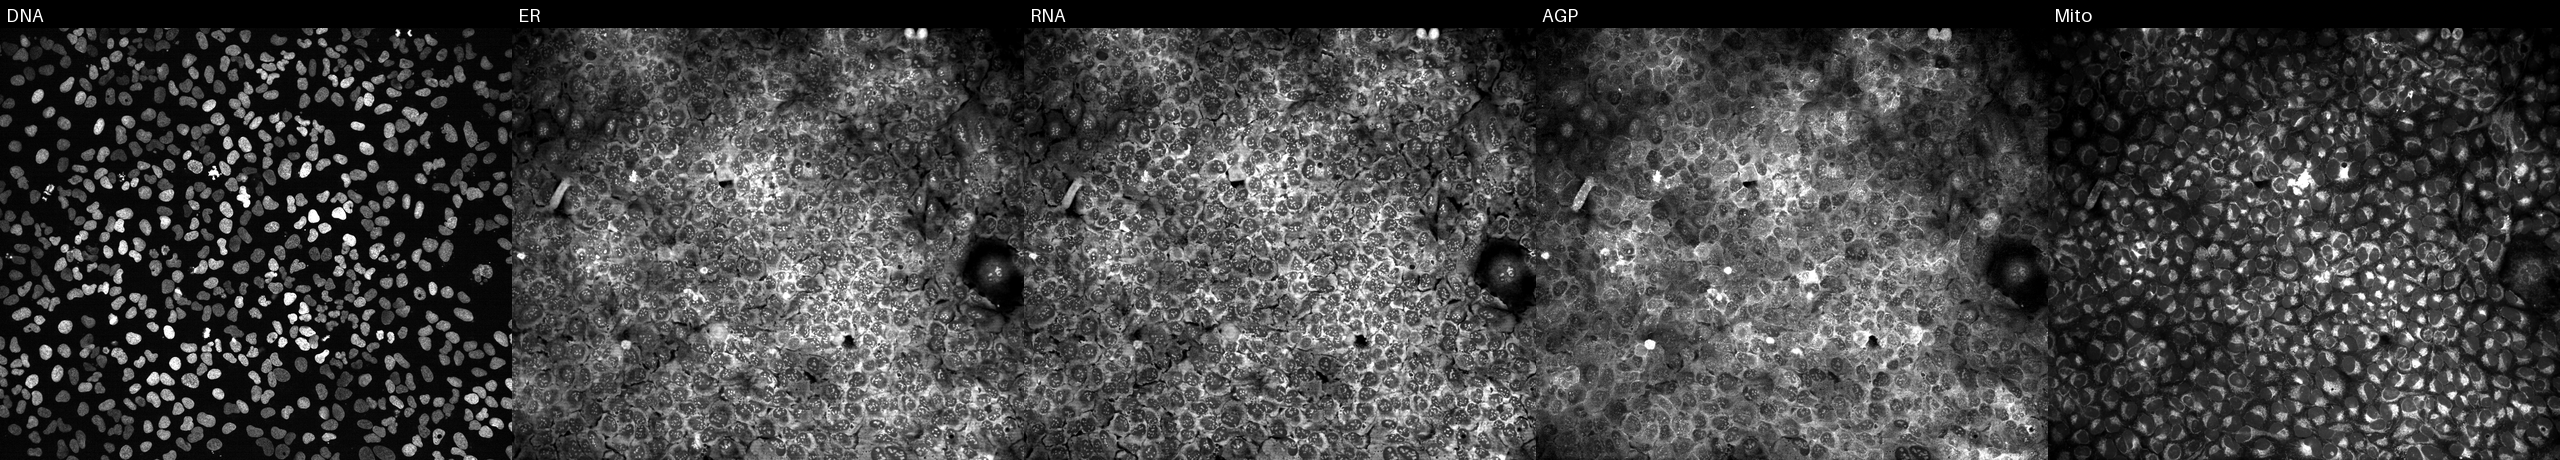
Five-channel Cell Painting image of U2OS cells with PLXNA3 knocked out by CRISPR (JUMP id JCP2022_805288). Channels (left→right): Hoechst 33342, concanavalin A, SYTO 14, phalloidin and WGA, MitoTracker.